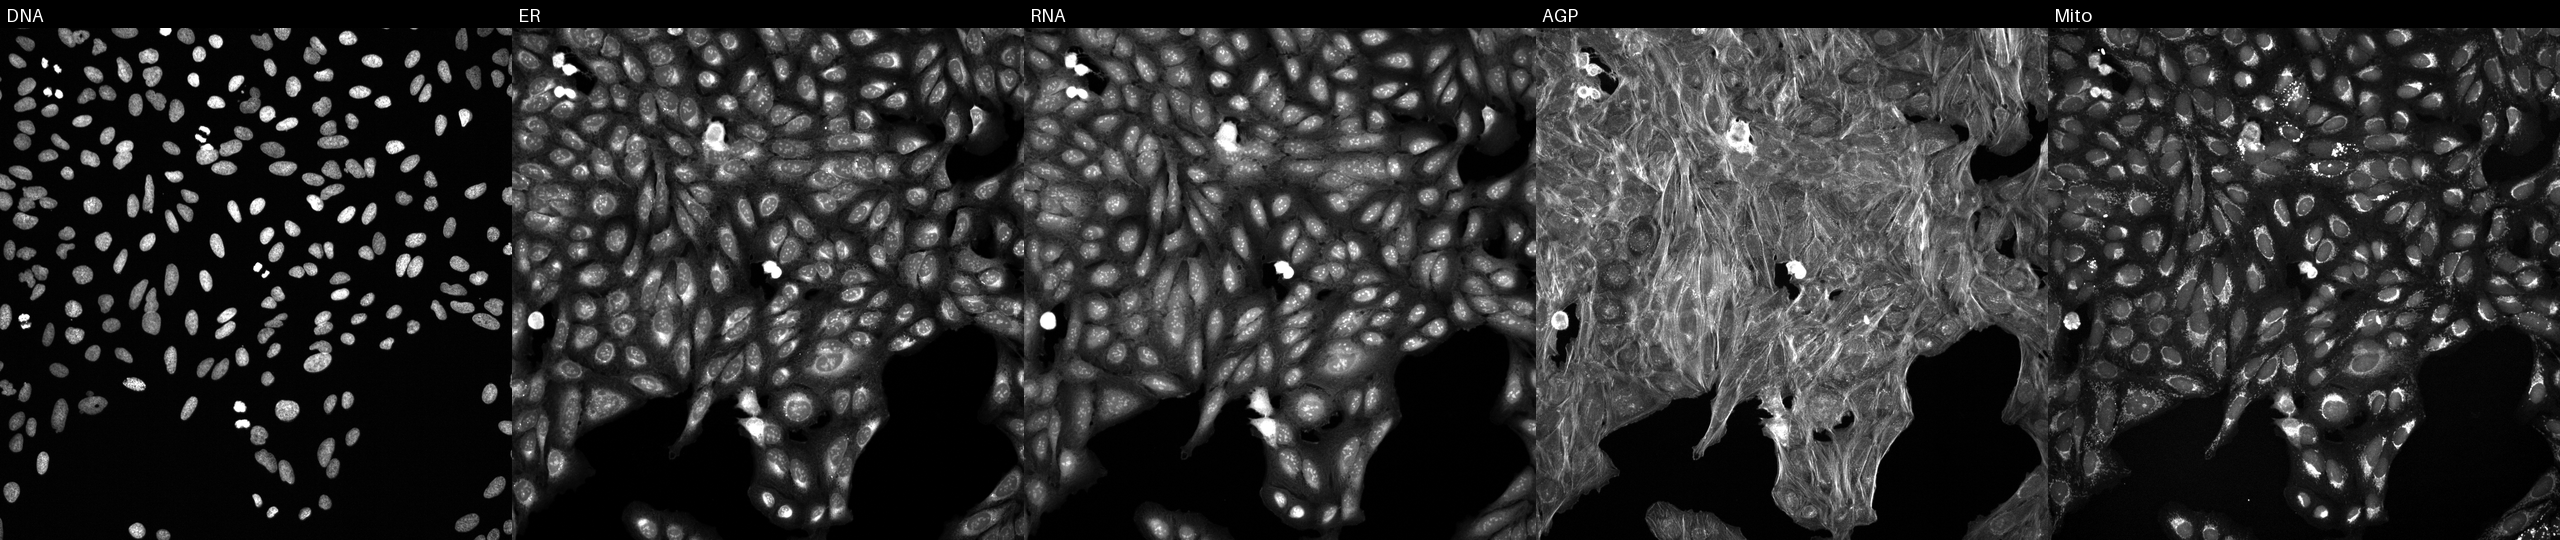
JUMP Cell Painting — COMPOUND plate. U2OS cells exposed to DMSO alone as a negative control. The five panels, left to right, show Hoechst 33342, concanavalin A, SYTO 14, phalloidin and WGA, MitoTracker. Source 6, plate 110000293082, well M02.